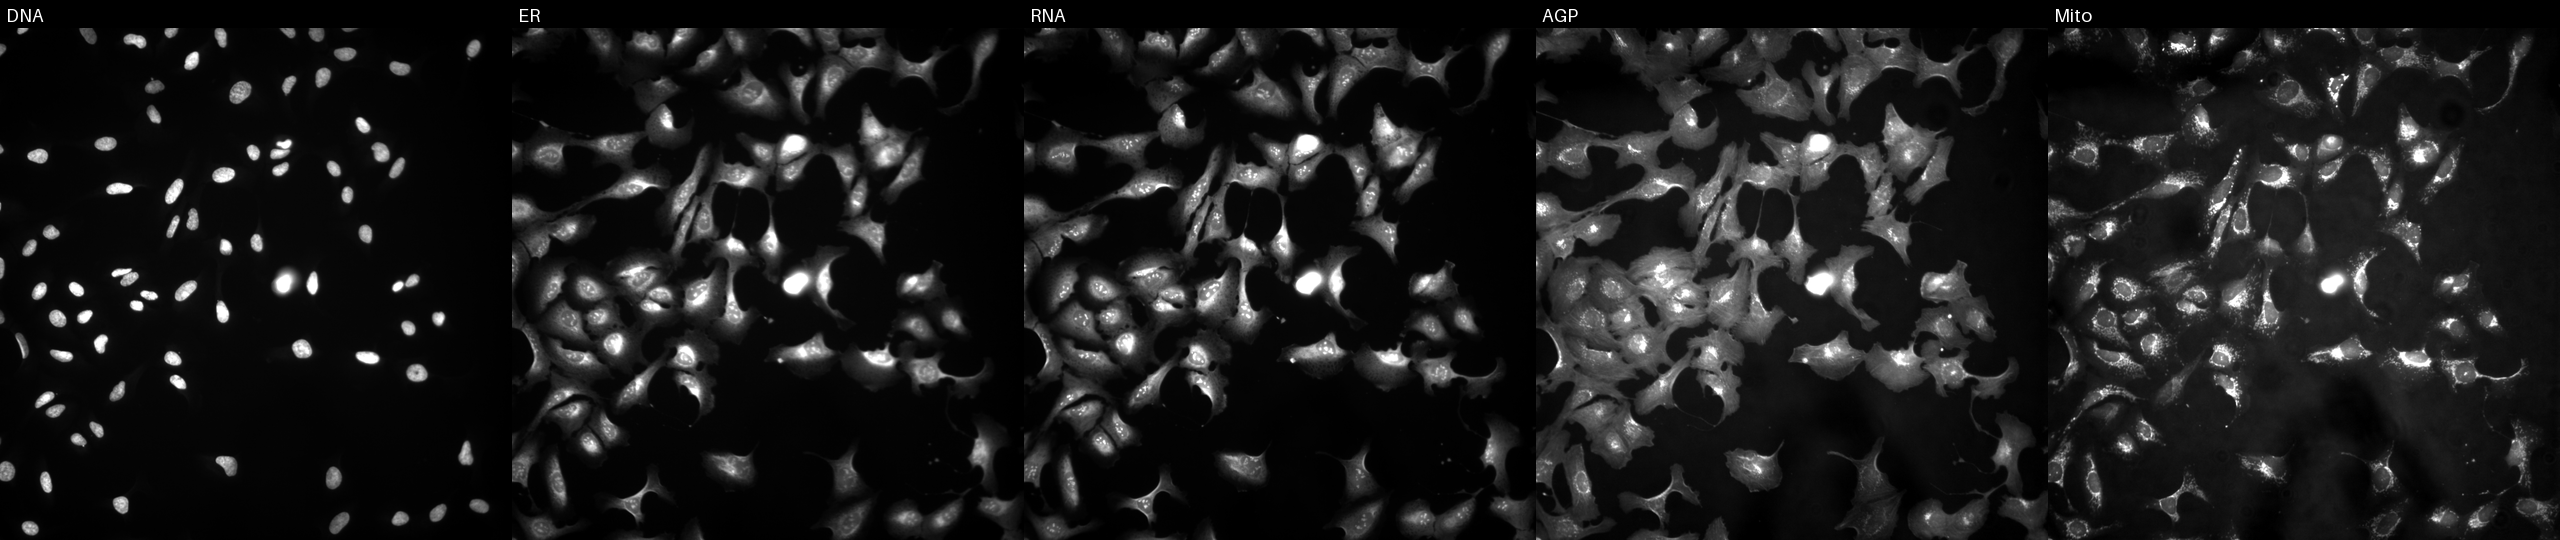
This image strip shows the five Cell Painting channels for a single field of U2OS cells transduced with an ORF construct for SLC35C2 (JUMP id JCP2022_902972). From left to right: DNA, ER, RNA, AGP, and Mito.